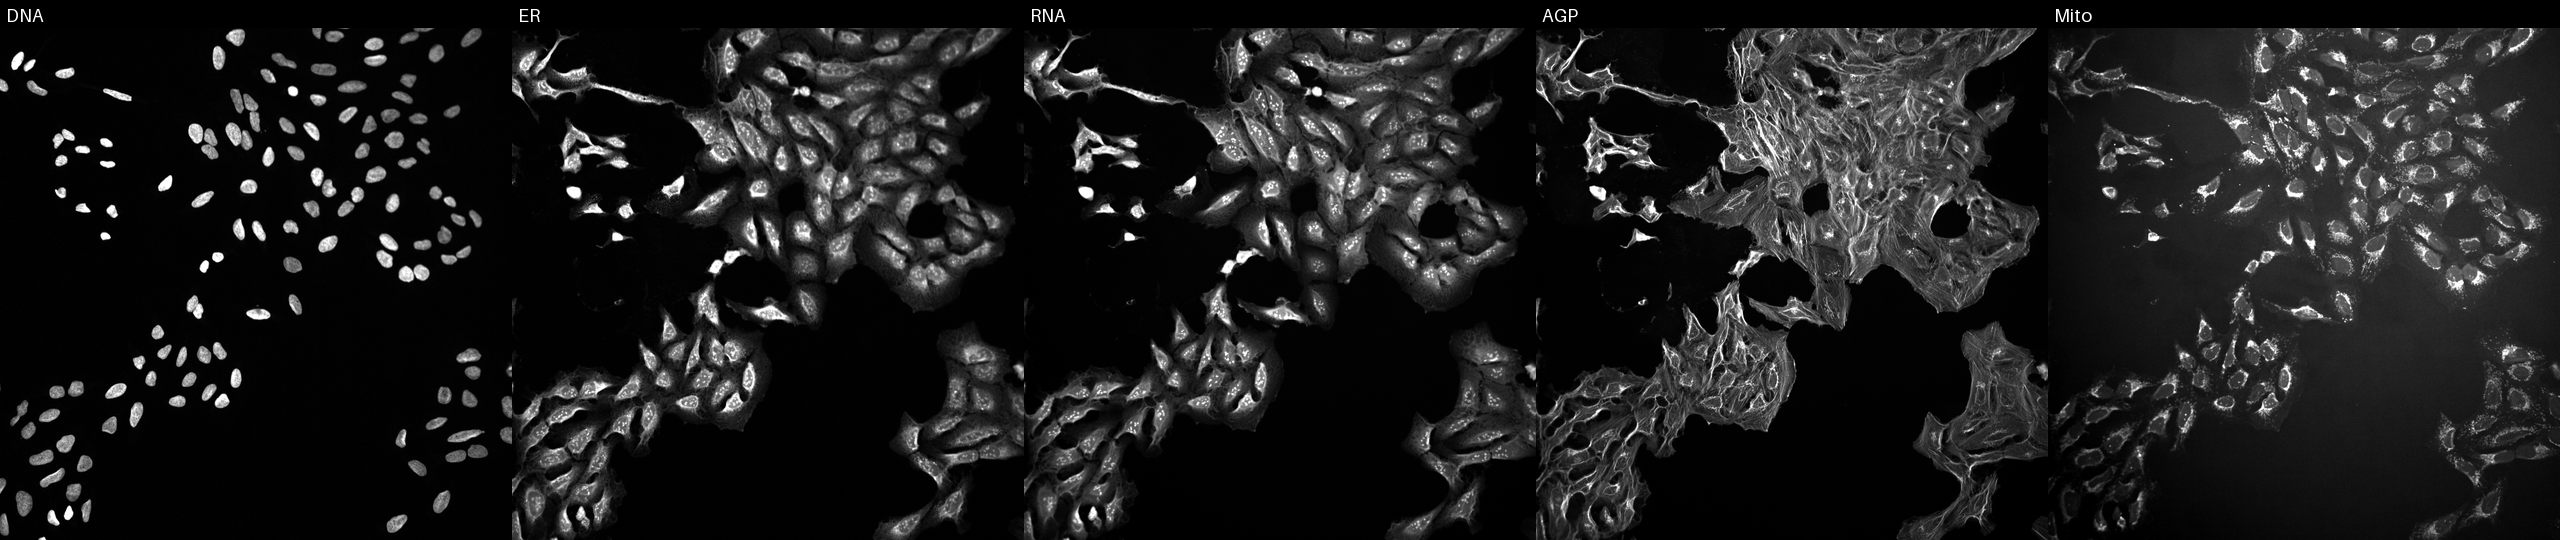
JUMP Cell Painting — TARGET2 plate. U2OS cells perturbed with a small-molecule compound (InChIKey ZJVFLBOZORBYFE-UHFFFAOYSA-N) (JUMP id JCP2022_113779). Panels show, left to right, DNA (nuclei); ER (endoplasmic reticulum); RNA (nucleoli and cytoplasmic RNA); AGP (actin cytoskeleton, Golgi, and plasma membrane); Mito (mitochondria). Source 10, plate Dest210726-160150, well D01.